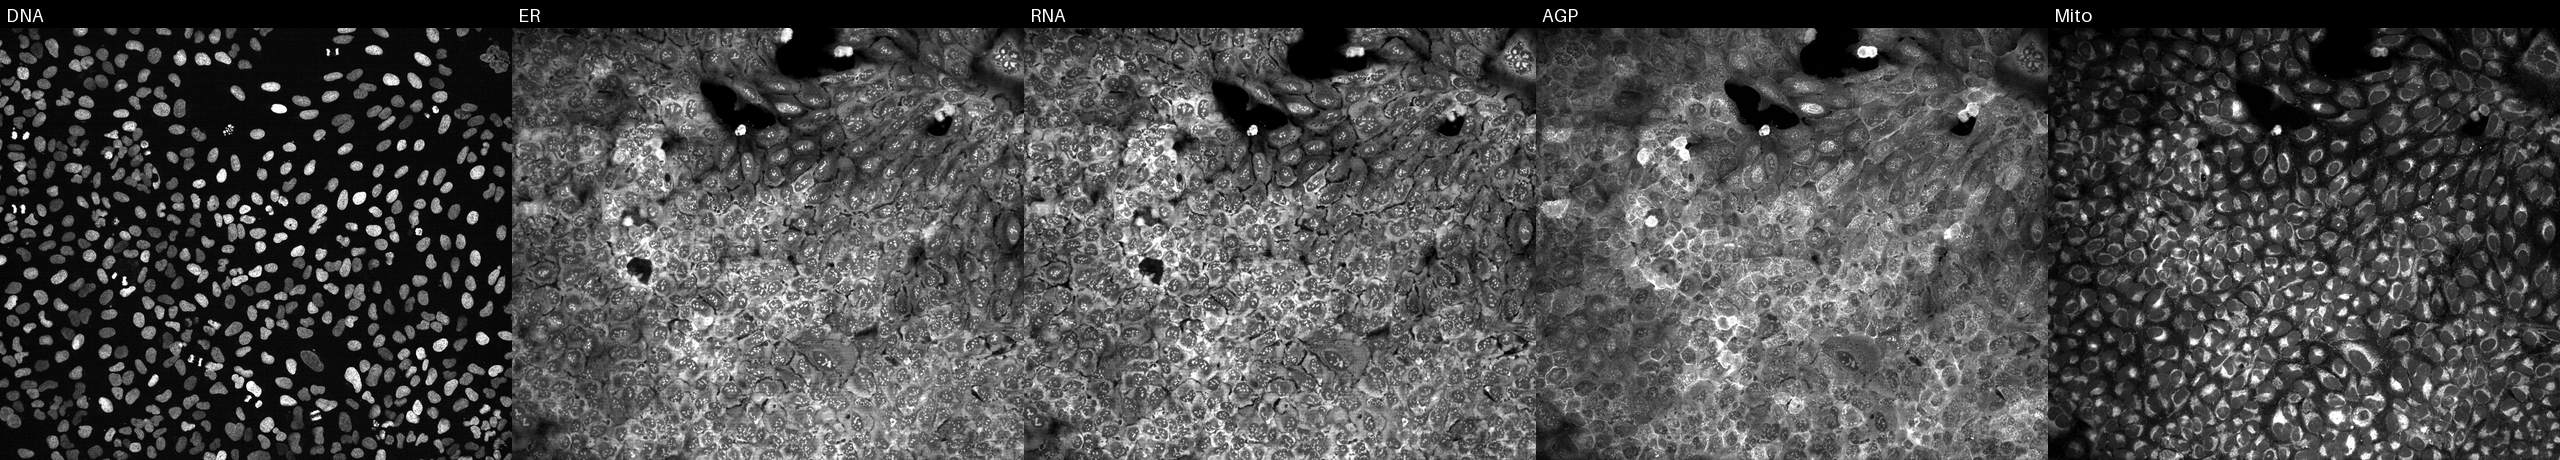
High-content fluorescence microscopy (Cell Painting). Cell line: U2OS. Perturbation: with BZW2 knocked out by CRISPR. Channels (left→right): DNA, ER, RNA, AGP, and Mito.